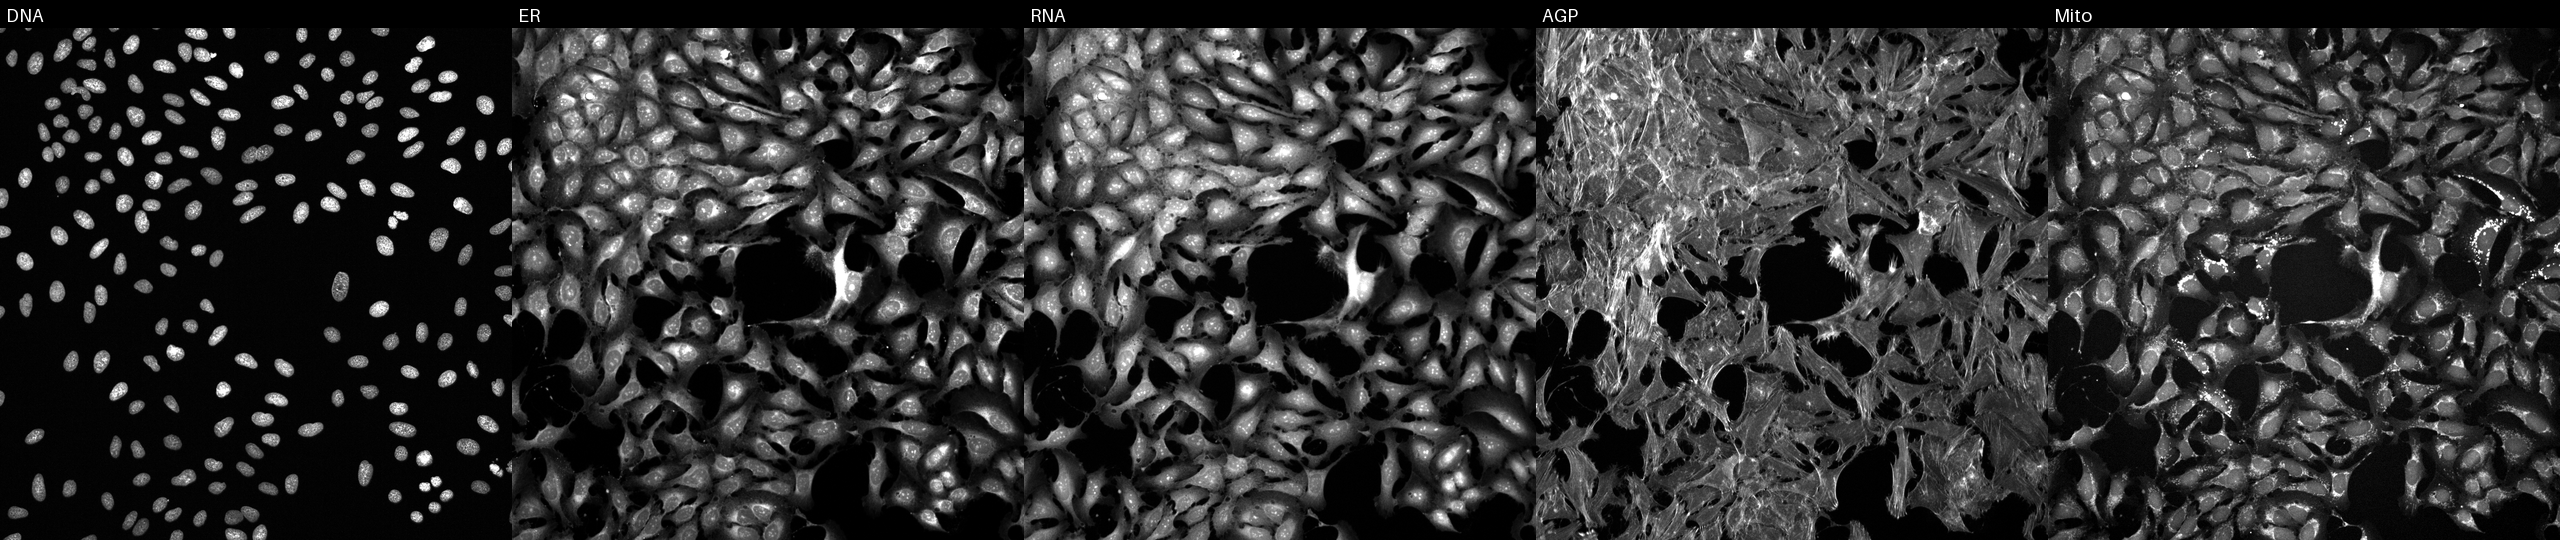
U2OS cells, Cell Painting assay, exposed to the positive-control compound FK-866 (JUMP id JCP2022_046054). Channels (left→right): DNA (nuclei); ER (endoplasmic reticulum); RNA (nucleoli and cytoplasmic RNA); AGP (actin cytoskeleton, Golgi, and plasma membrane); Mito (mitochondria). Each panel is percentile-stretched 16-bit fluorescence.